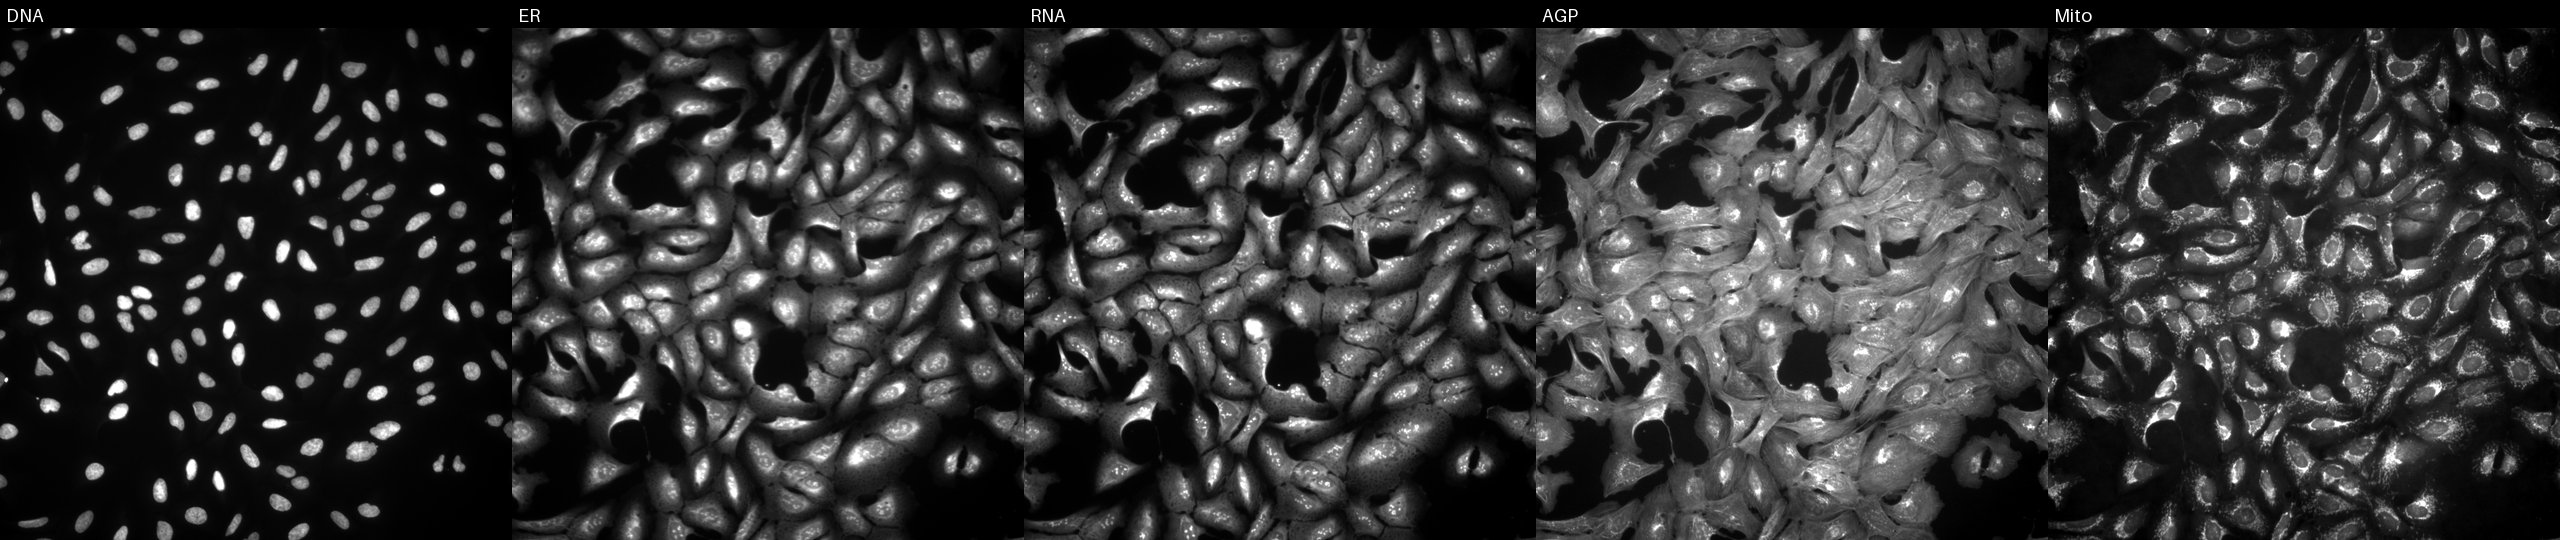
High-content fluorescence microscopy (Cell Painting). Cell line: U2OS. Perturbation: overexpressing ZC3HC1 via ORF transduction (JUMP id JCP2022_911185). The five panels, left to right, show Hoechst 33342, concanavalin A, SYTO 14, phalloidin and WGA, MitoTracker. Source 4, plate BR00123509, well B08.